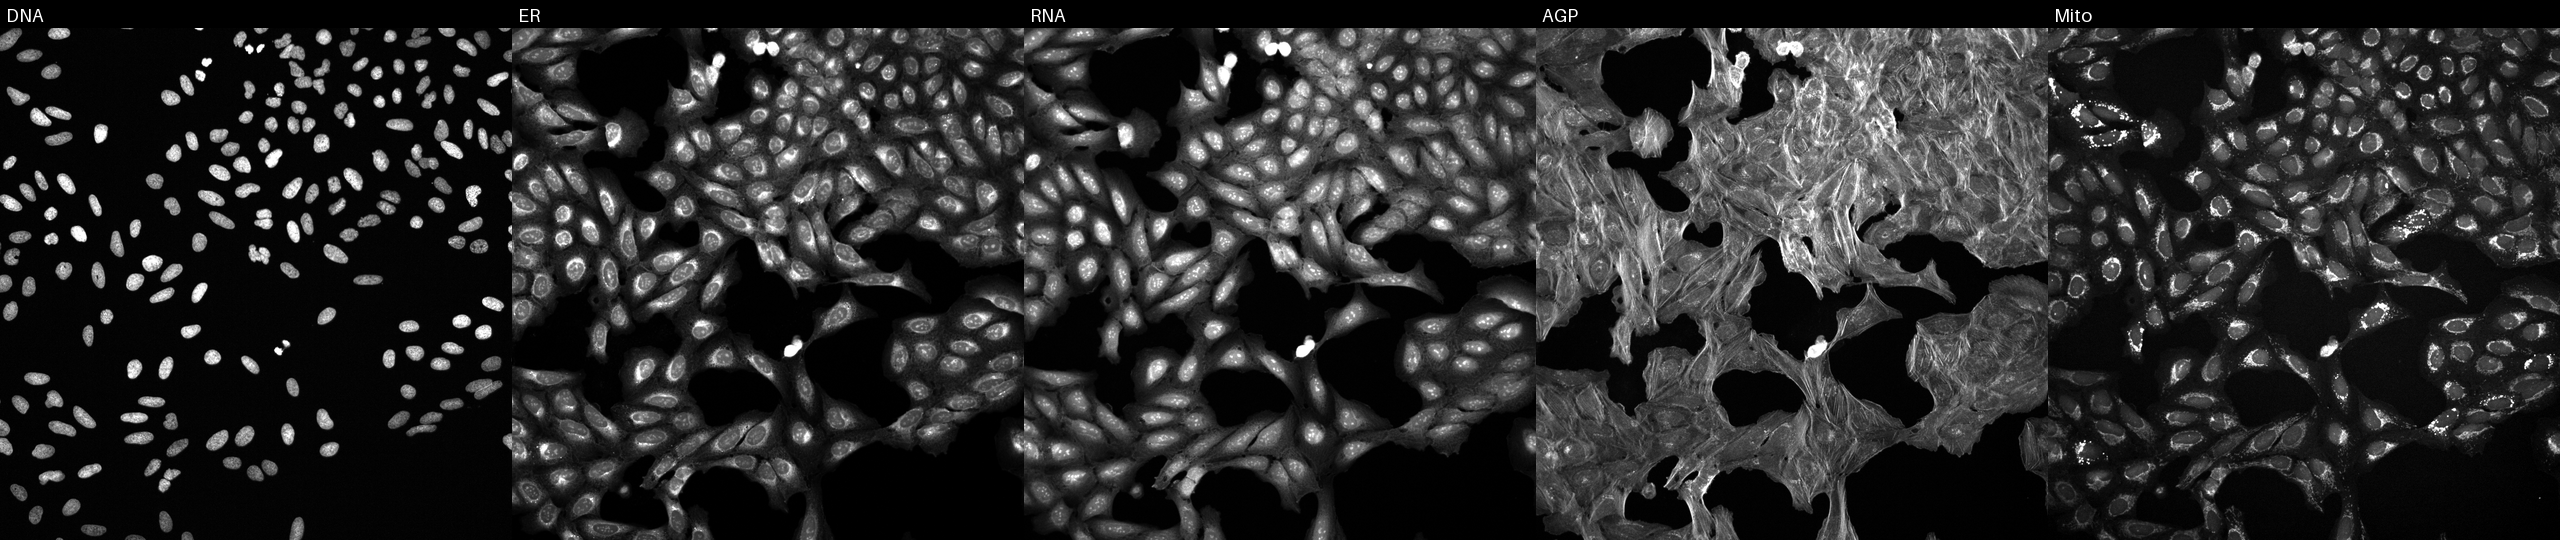
U2OS cells, Cell Painting assay, exposed to DMSO alone as a negative control. Channels (left→right): DNA (nuclei); ER (endoplasmic reticulum); RNA (nucleoli and cytoplasmic RNA); AGP (actin cytoskeleton, Golgi, and plasma membrane); Mito (mitochondria). Each panel is percentile-stretched 16-bit fluorescence. Source 6, plate 110000293081, well G19.